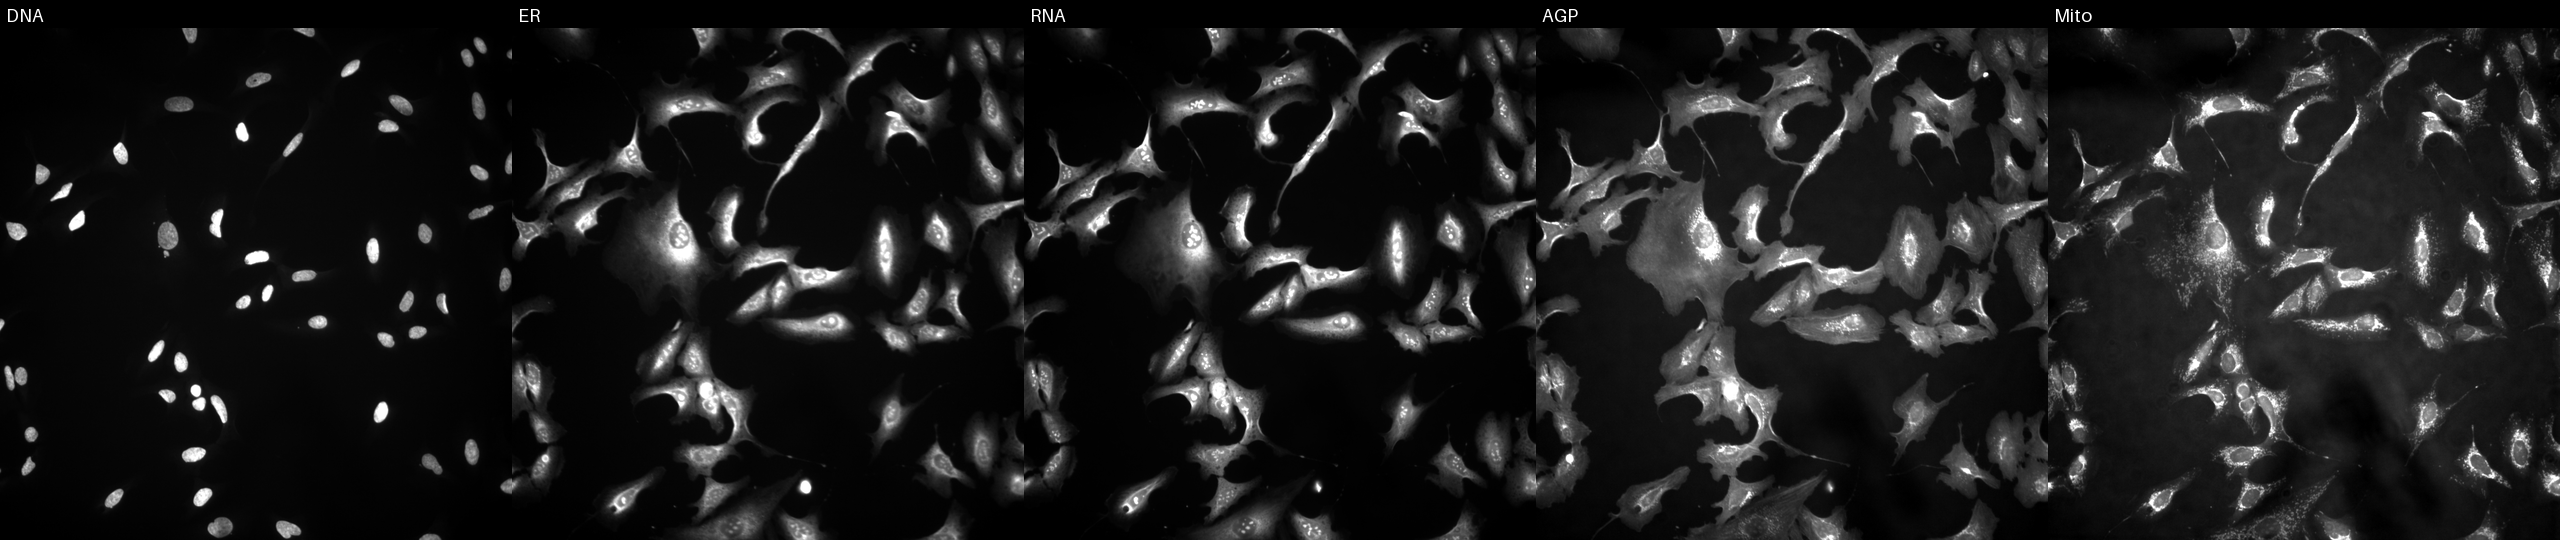
This image strip shows the five Cell Painting channels for a single field of U2OS cells transduced with an ORF construct for CDKN2D (JUMP id JCP2022_900261). From left to right: DNA (nuclei); ER (endoplasmic reticulum); RNA (nucleoli and cytoplasmic RNA); AGP (actin cytoskeleton, Golgi, and plasma membrane); Mito (mitochondria).